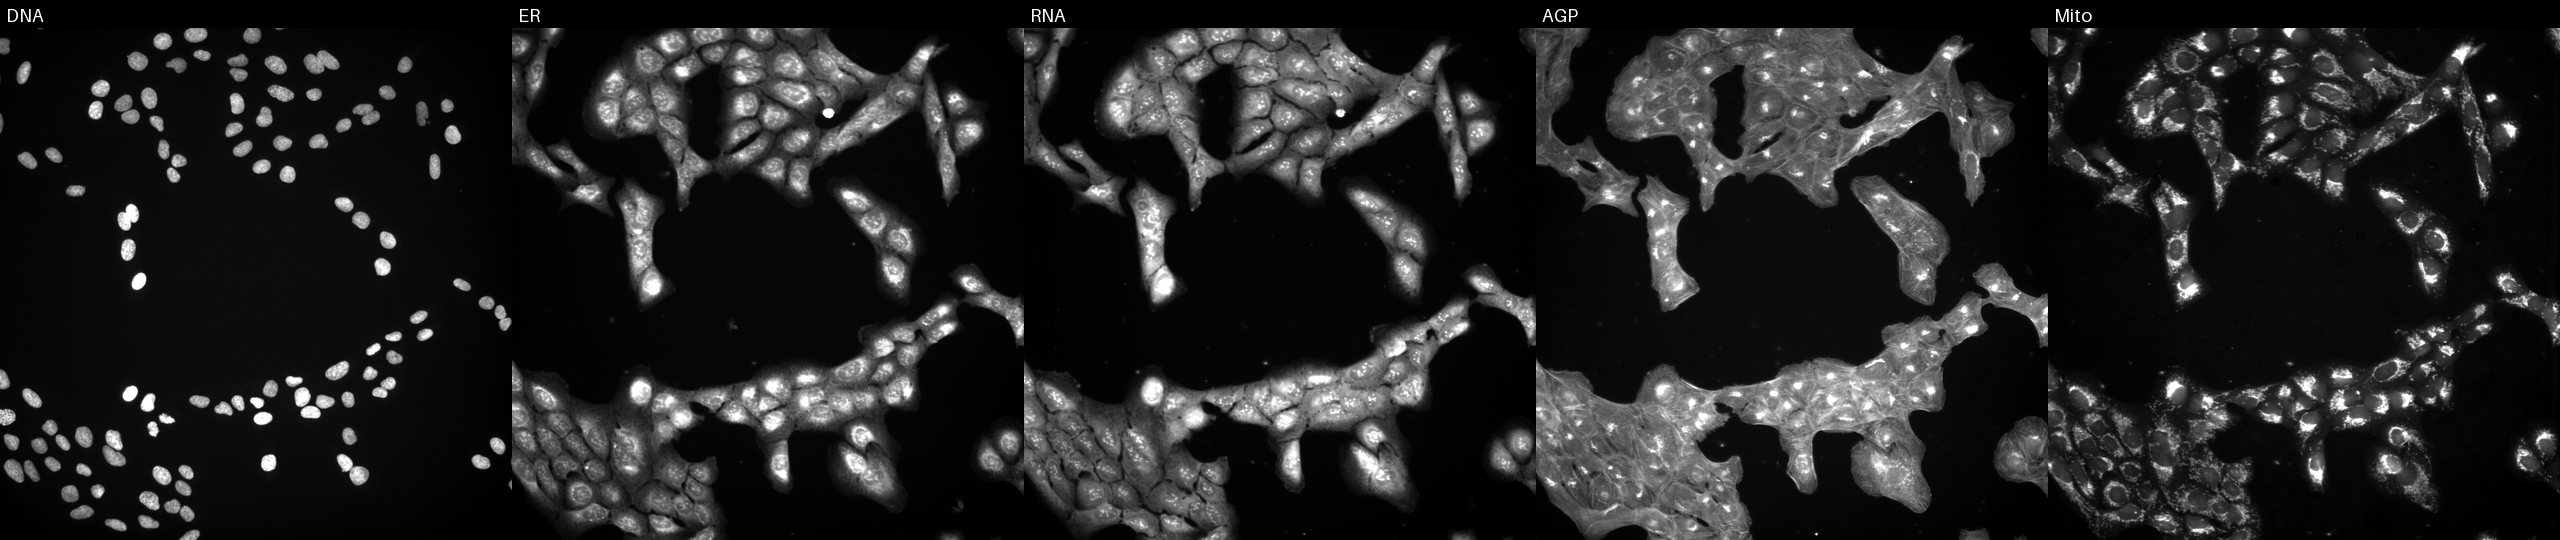
U2OS cells, Cell Painting assay, untreated (empty-well control). The five panels, left to right, show Hoechst 33342, concanavalin A, SYTO 14, phalloidin and WGA, MitoTracker. Each panel is percentile-stretched 16-bit fluorescence.